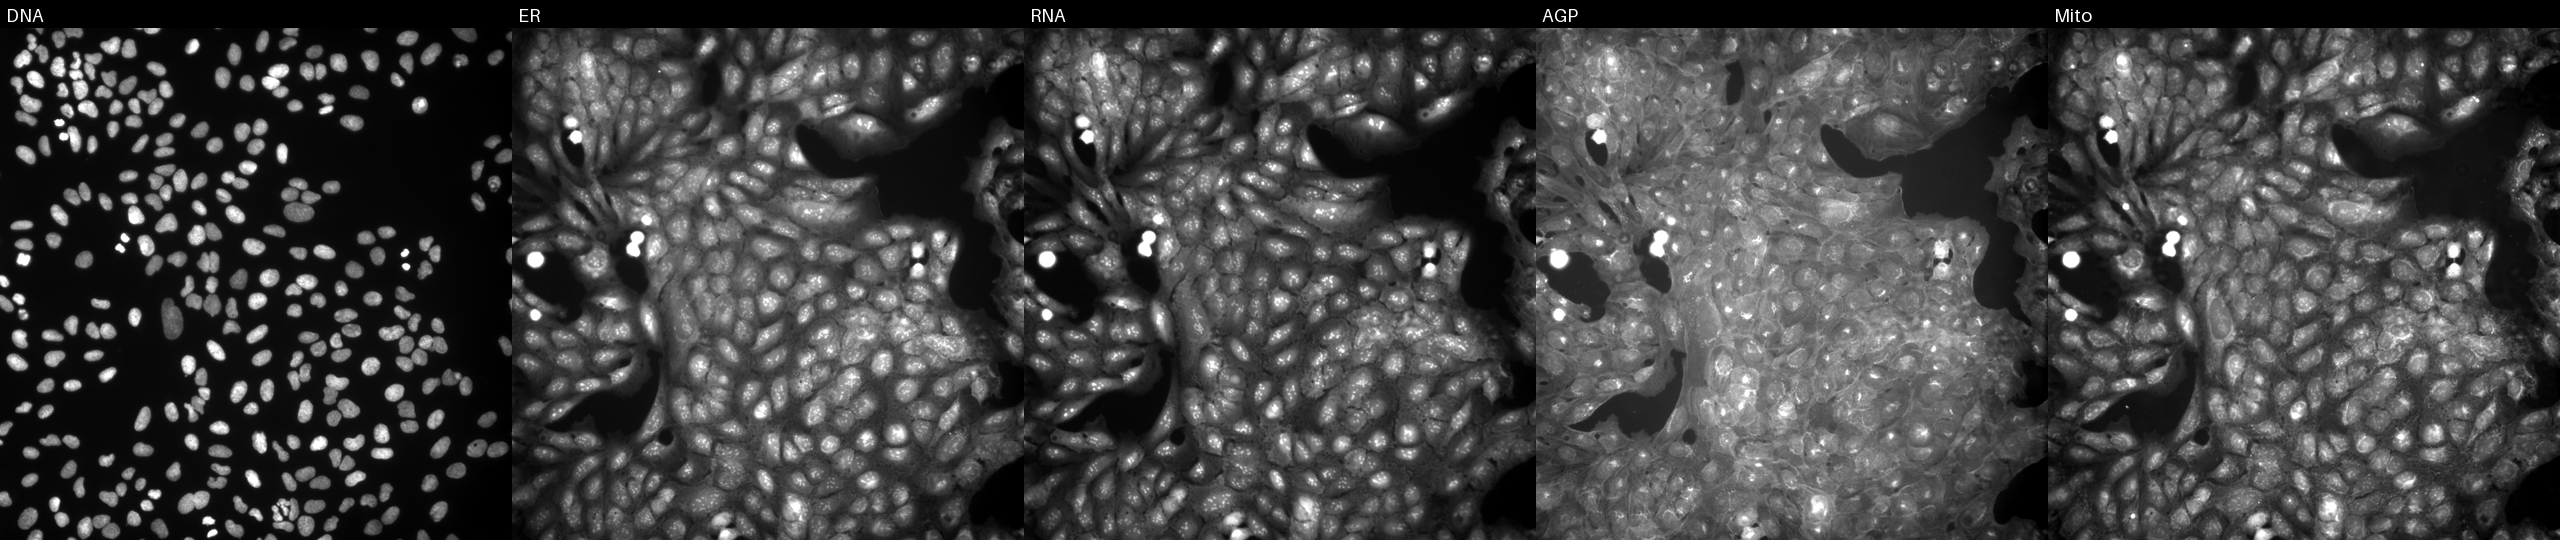
U2OS cells, Cell Painting assay, perturbed with a small-molecule compound (InChIKey FAEKTUDLKDVPSY-UHFFFAOYSA-N) [SMILES: CCOC(=O)c1c[nH]c2c(Cl)c(Cl)ccc2c1=O]. From left to right: DNA, ER, RNA, AGP, and Mito. Each panel is percentile-stretched 16-bit fluorescence. Source 9, plate GR00003381, well A35.